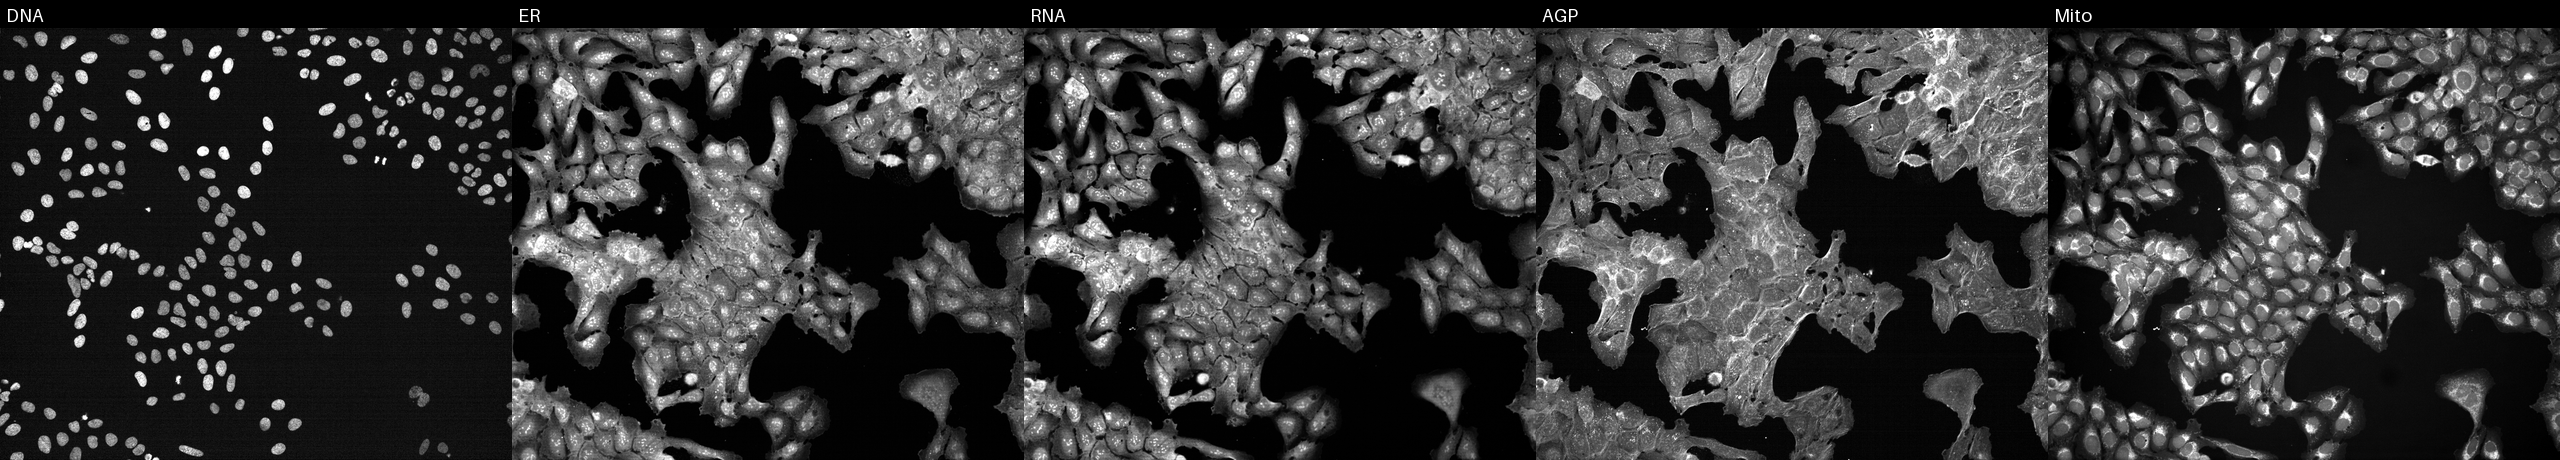
High-content fluorescence microscopy (Cell Painting). Cell line: U2OS. Perturbation: perturbed with a small-molecule compound. From left to right: DNA (nuclei); ER (endoplasmic reticulum); RNA (nucleoli and cytoplasmic RNA); AGP (actin cytoskeleton, Golgi, and plasma membrane); Mito (mitochondria).